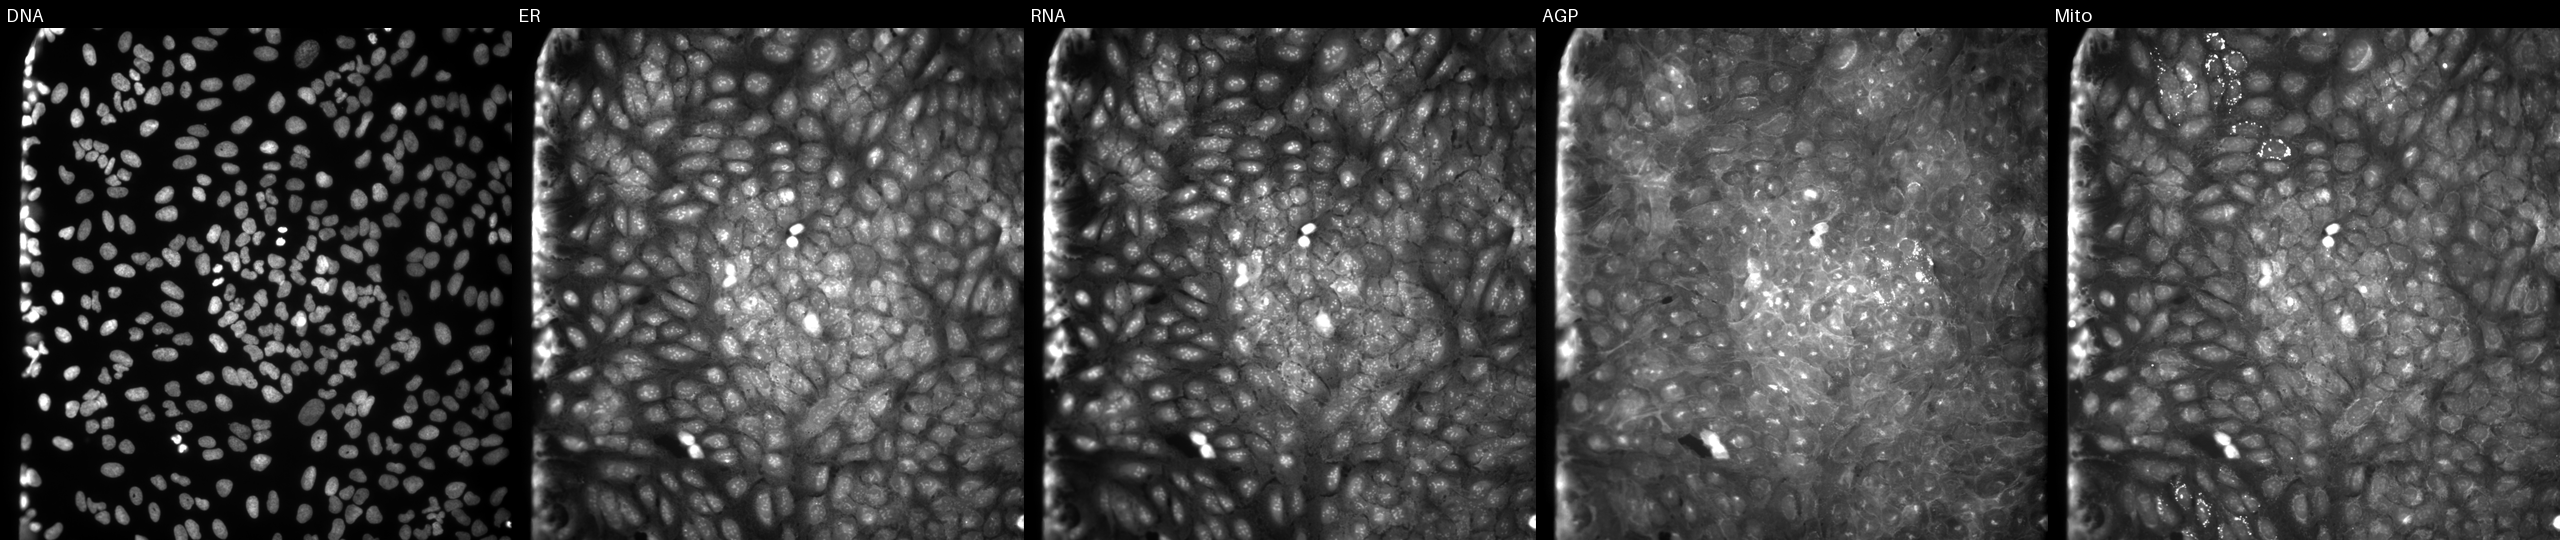
Panels show, left to right, DNA (nuclei); ER (endoplasmic reticulum); RNA (nucleoli and cytoplasmic RNA); AGP (actin cytoskeleton, Golgi, and plasma membrane); Mito (mitochondria). U2OS osteosarcoma cells treated with DMSO vehicle only (negative control). Cell Painting assay, JUMP-CP dataset. Source 9, plate GR00003382, well Q02.